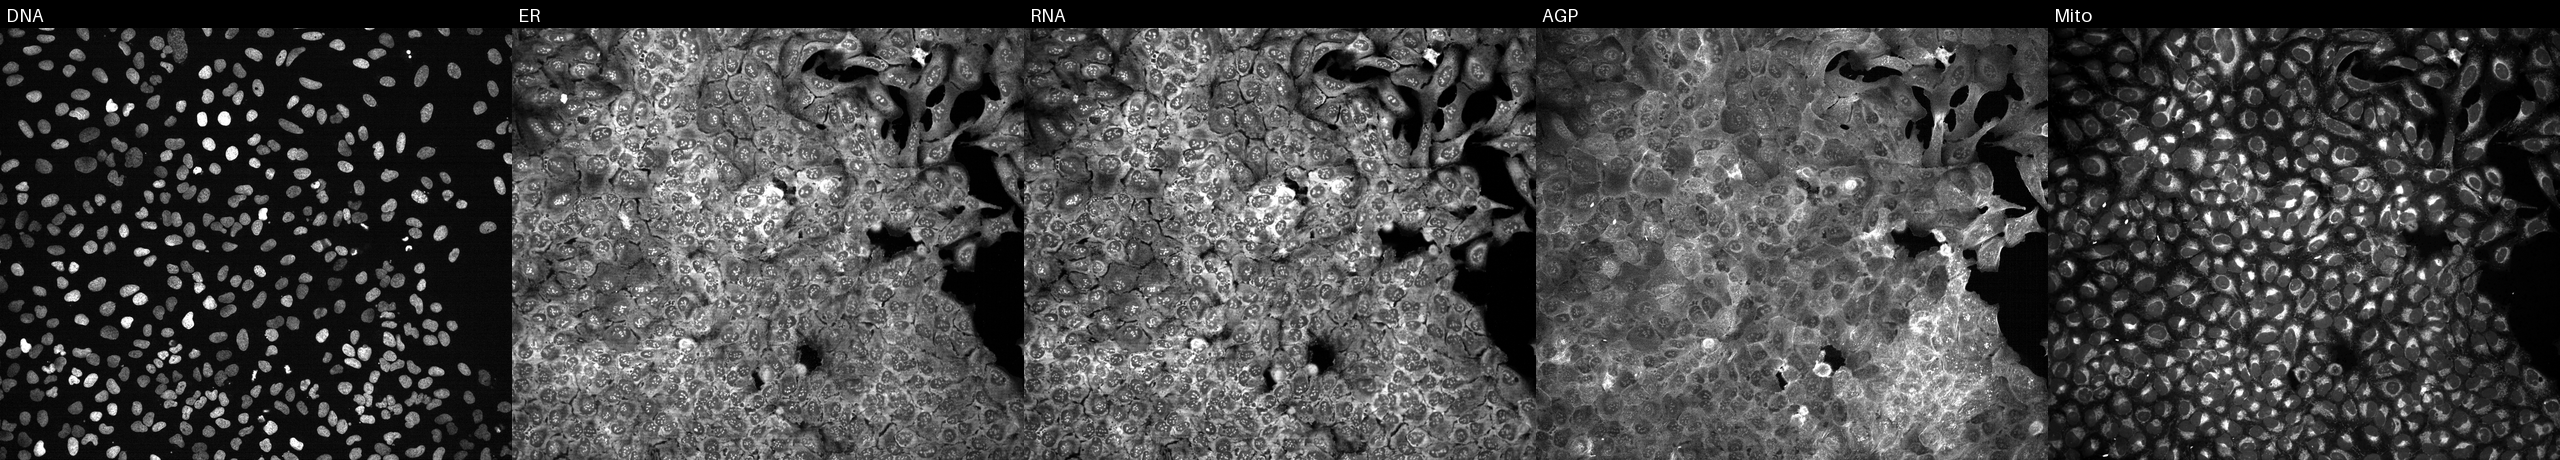
U2OS cells, Cell Painting assay, with DHRS4 knocked out by CRISPR. The five panels, left to right, show DNA, ER, RNA, AGP, and Mito. Each panel is percentile-stretched 16-bit fluorescence.